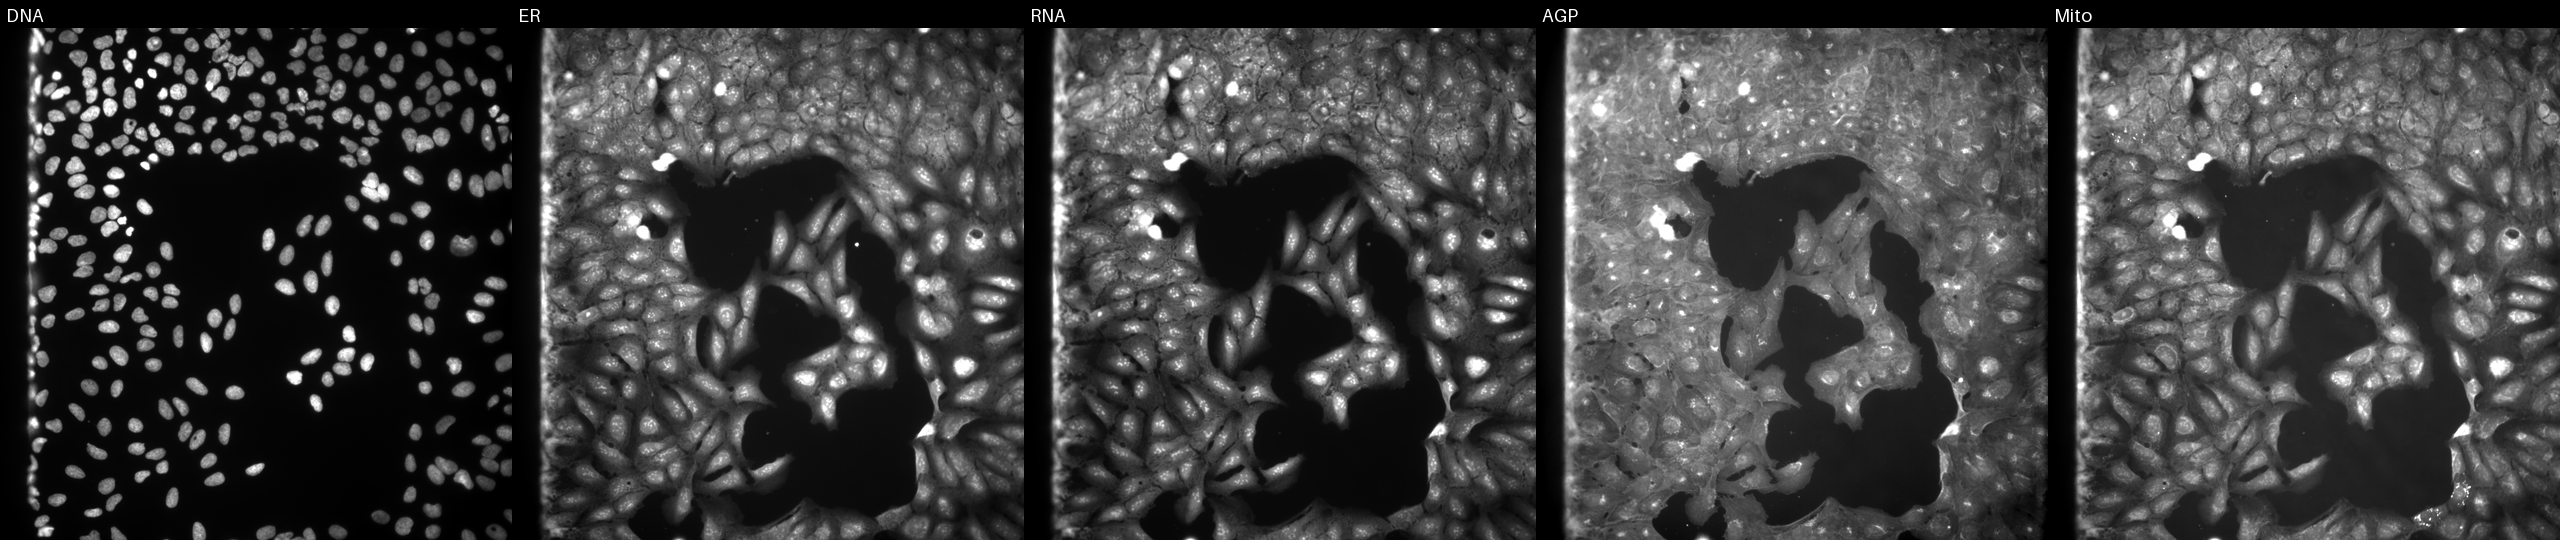
Five-channel Cell Painting image of U2OS cells perturbed with a small-molecule compound (JUMP id JCP2022_079325). The five panels, left to right, show Hoechst 33342, concanavalin A, SYTO 14, phalloidin and WGA, MitoTracker.